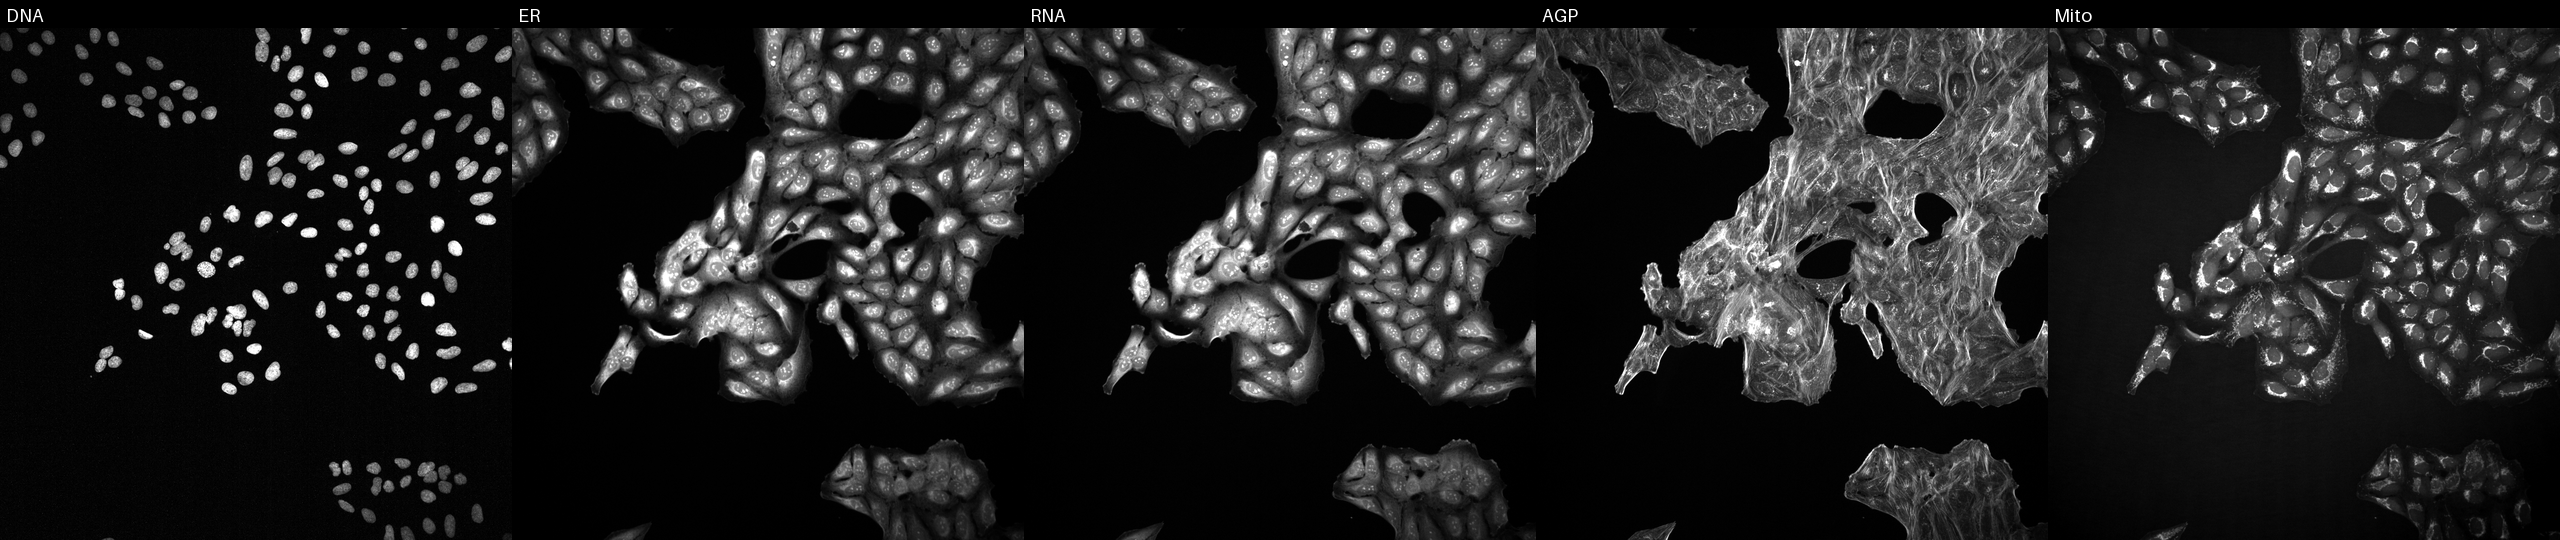
Channels (left→right): DNA, ER, RNA, AGP, and Mito. U2OS osteosarcoma cells treated with a small-molecule compound (JUMP id JCP2022_025959). Cell Painting assay, JUMP-CP dataset.